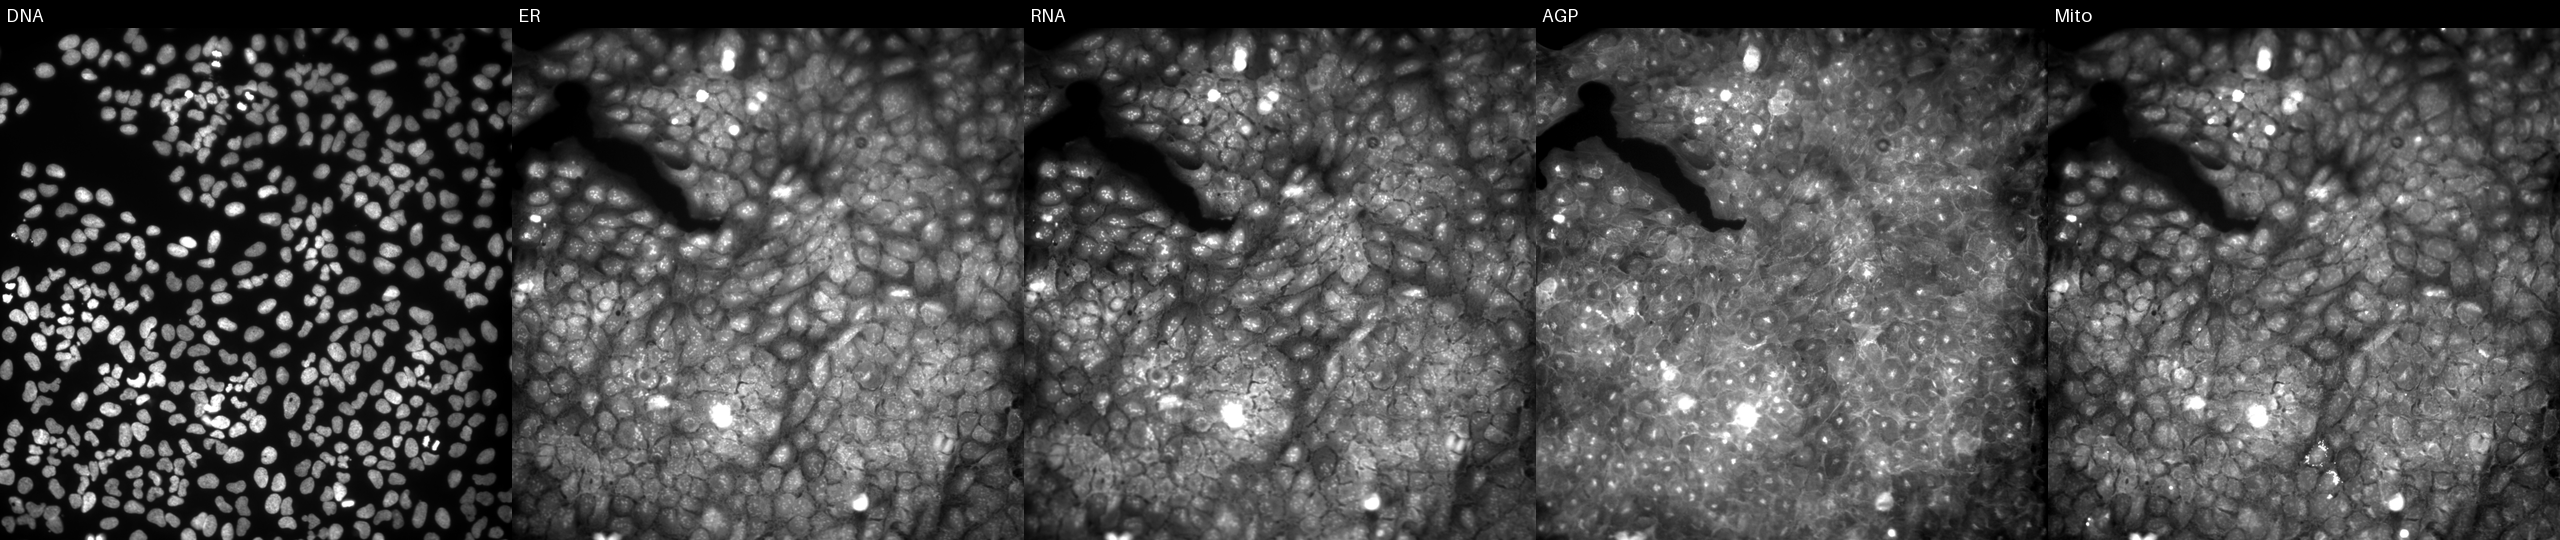
JUMP Cell Painting — COMPOUND plate. U2OS cells perturbed with a small-molecule compound (InChIKey OMSUGCNZMCSVCQ-UHFFFAOYSA-N). From left to right: DNA (nuclei); ER (endoplasmic reticulum); RNA (nucleoli and cytoplasmic RNA); AGP (actin cytoskeleton, Golgi, and plasma membrane); Mito (mitochondria). Source 9, plate GR00003381, well AD16.